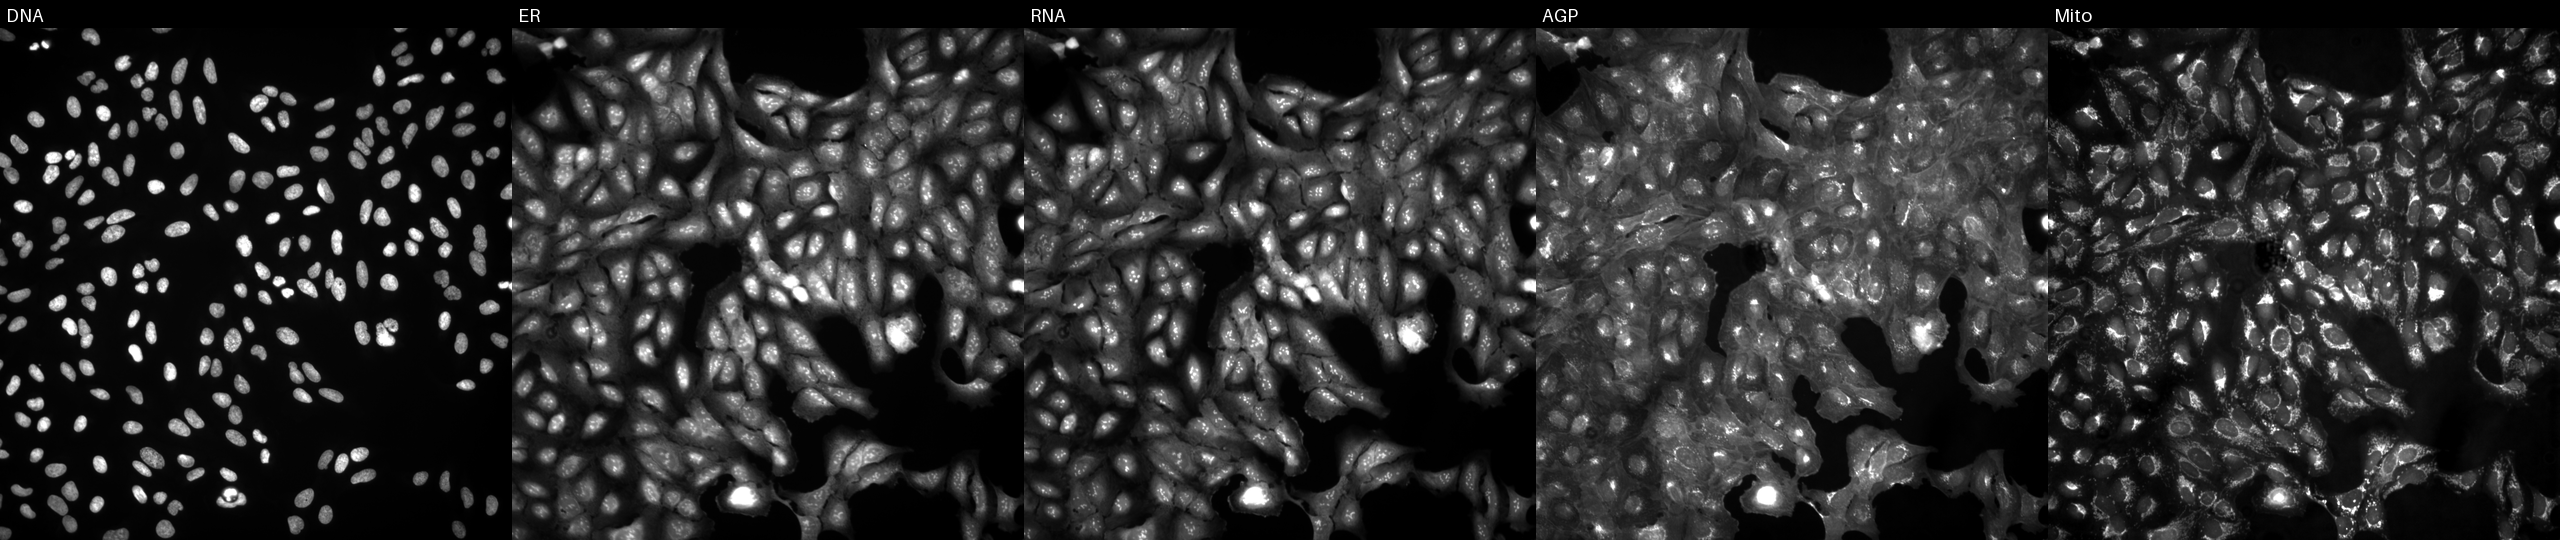
High-content fluorescence microscopy (Cell Painting). Cell line: U2OS. Perturbation: untreated (empty-well control). Channels (left→right): Hoechst 33342, concanavalin A, SYTO 14, phalloidin and WGA, MitoTracker. Source 4, plate BR00123946, well O02.